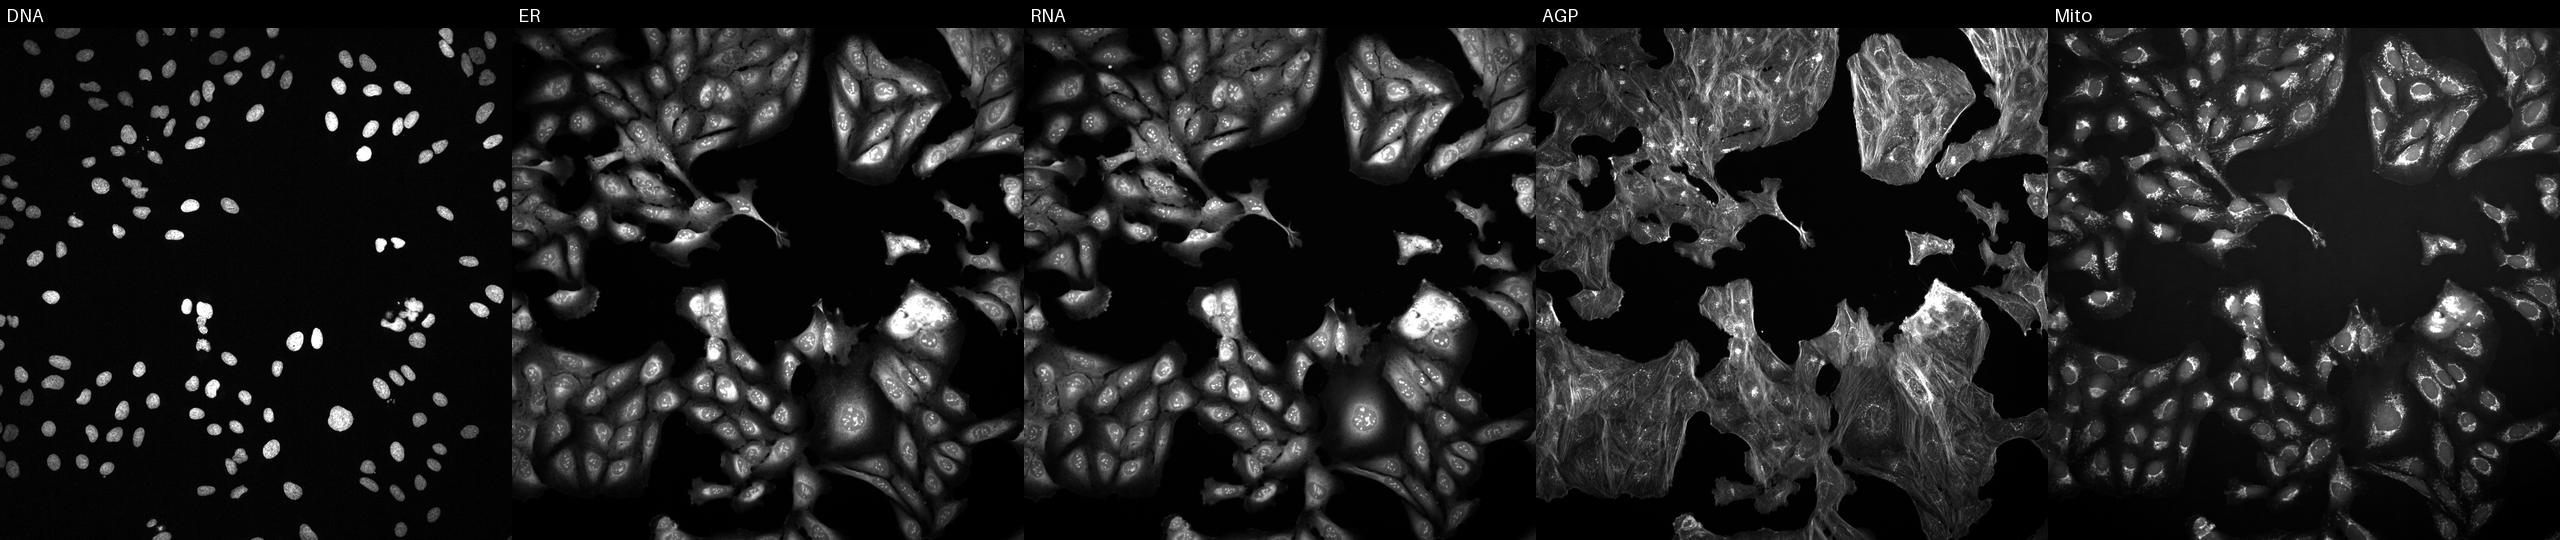
U2OS cells, Cell Painting assay, treated with DMSO vehicle only (negative control). Panels show, left to right, DNA, ER, RNA, AGP, and Mito. Each panel is percentile-stretched 16-bit fluorescence.